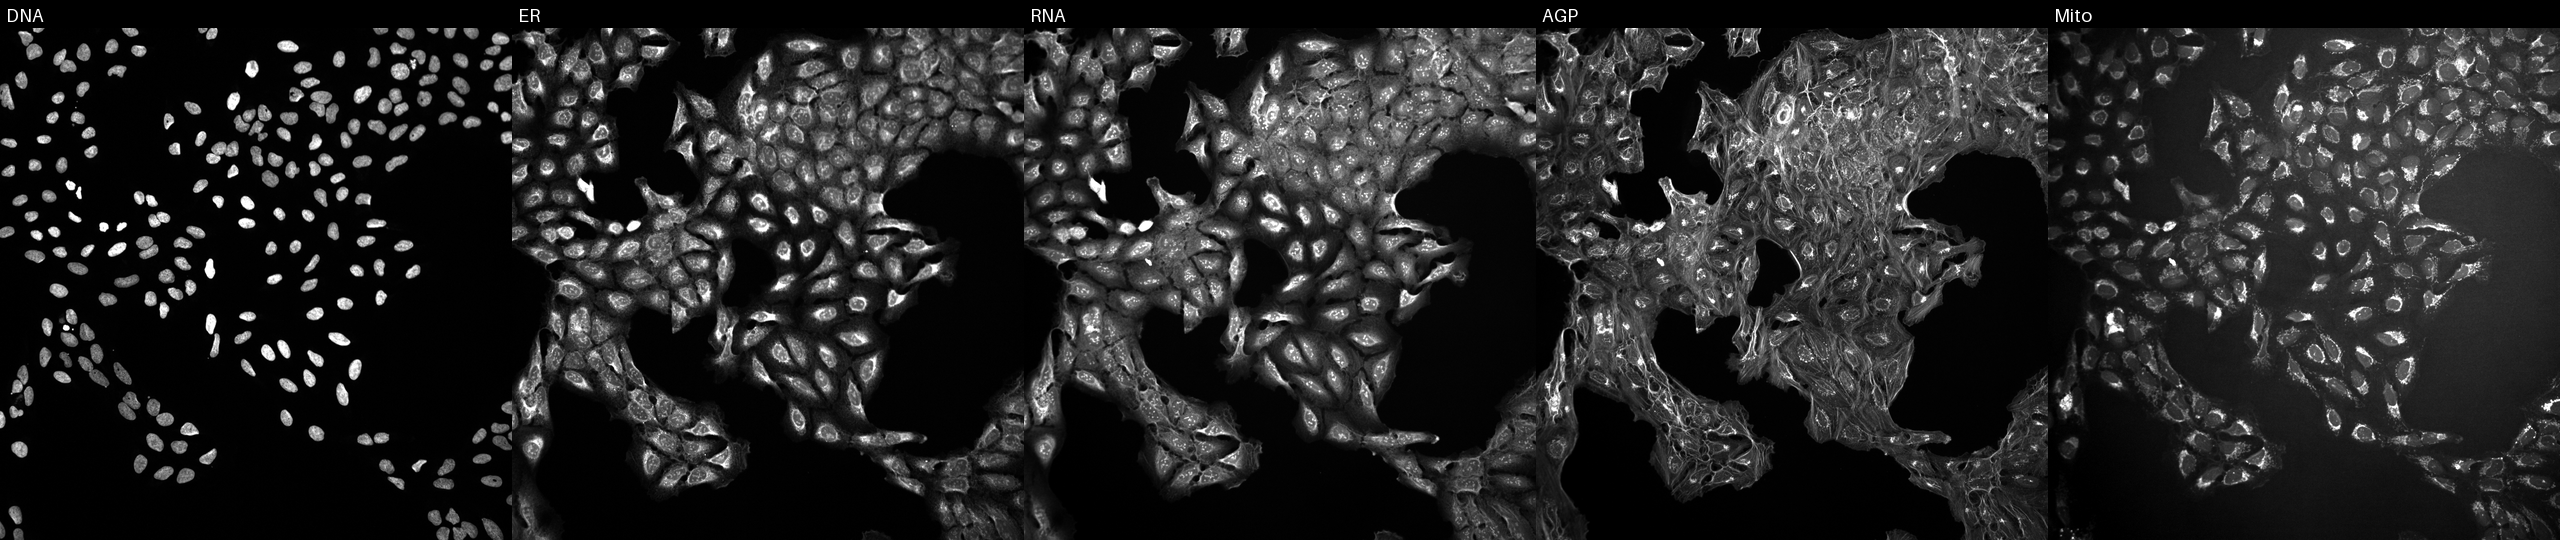
High-content fluorescence microscopy (Cell Painting). Cell line: U2OS. Perturbation: treated with a small-molecule compound (InChIKey ODNCBTPGDSRZEL-UHFFFAOYSA-N) [SMILES: Cn1cc(-c2ccc(CNC(=O)Nc3ccccc3C(F)(F)F)cn2)cn1]. Panels show, left to right, DNA (nuclei); ER (endoplasmic reticulum); RNA (nucleoli and cytoplasmic RNA); AGP (actin cytoskeleton, Golgi, and plasma membrane); Mito (mitochondria). Source 10, plate Dest210531-152324, well D17.